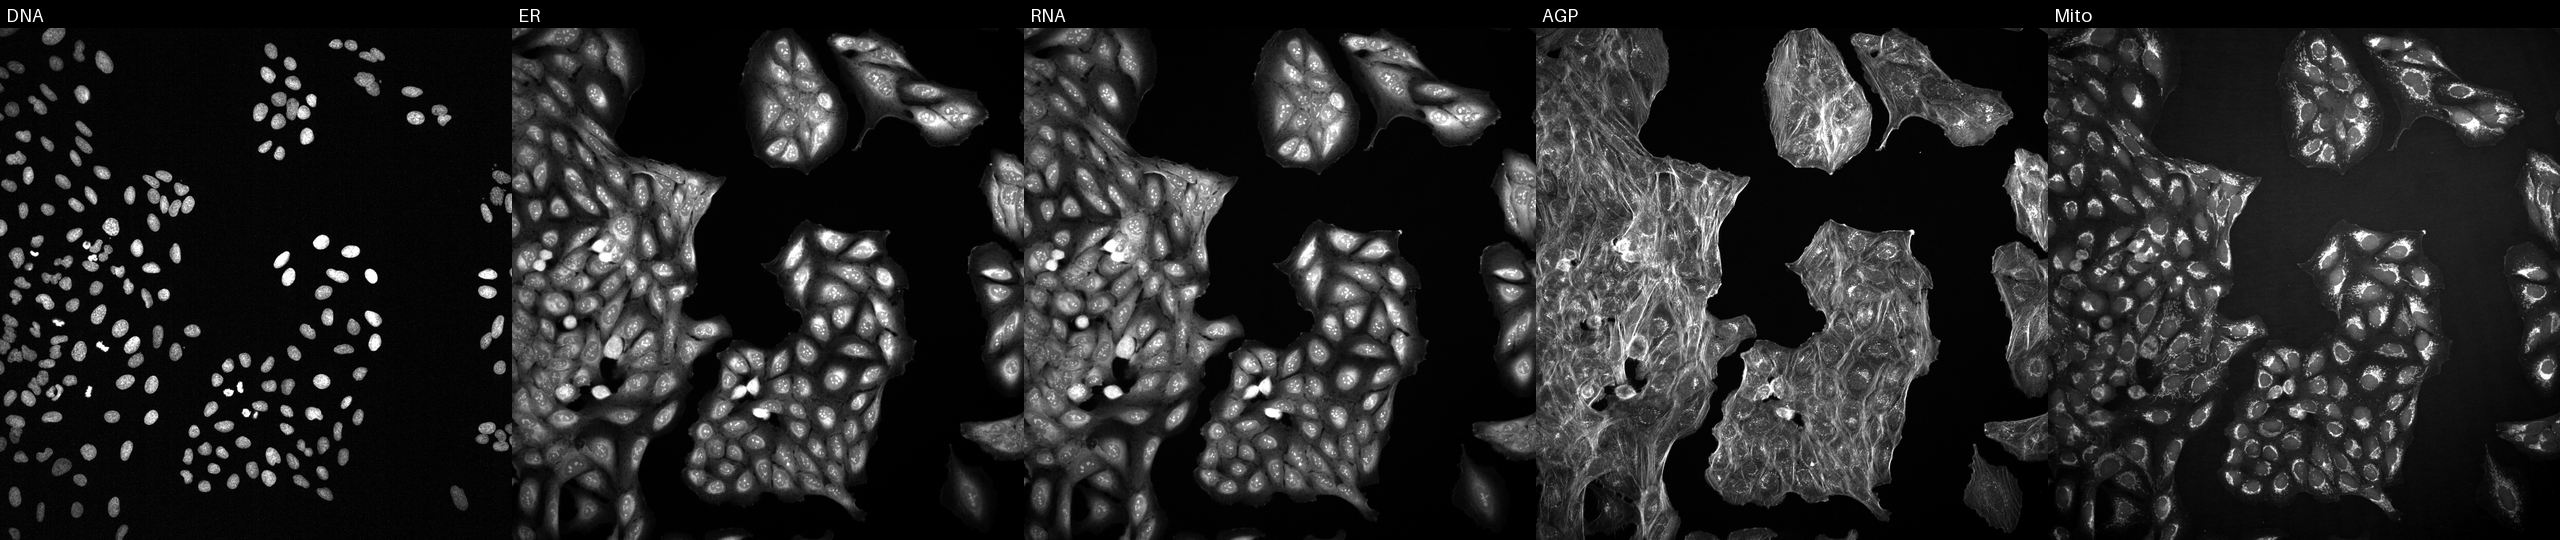
This image strip shows the five Cell Painting channels for a single field of U2OS cells treated with DMSO vehicle only (negative control). Channels (left→right): DNA, ER, RNA, AGP, and Mito.